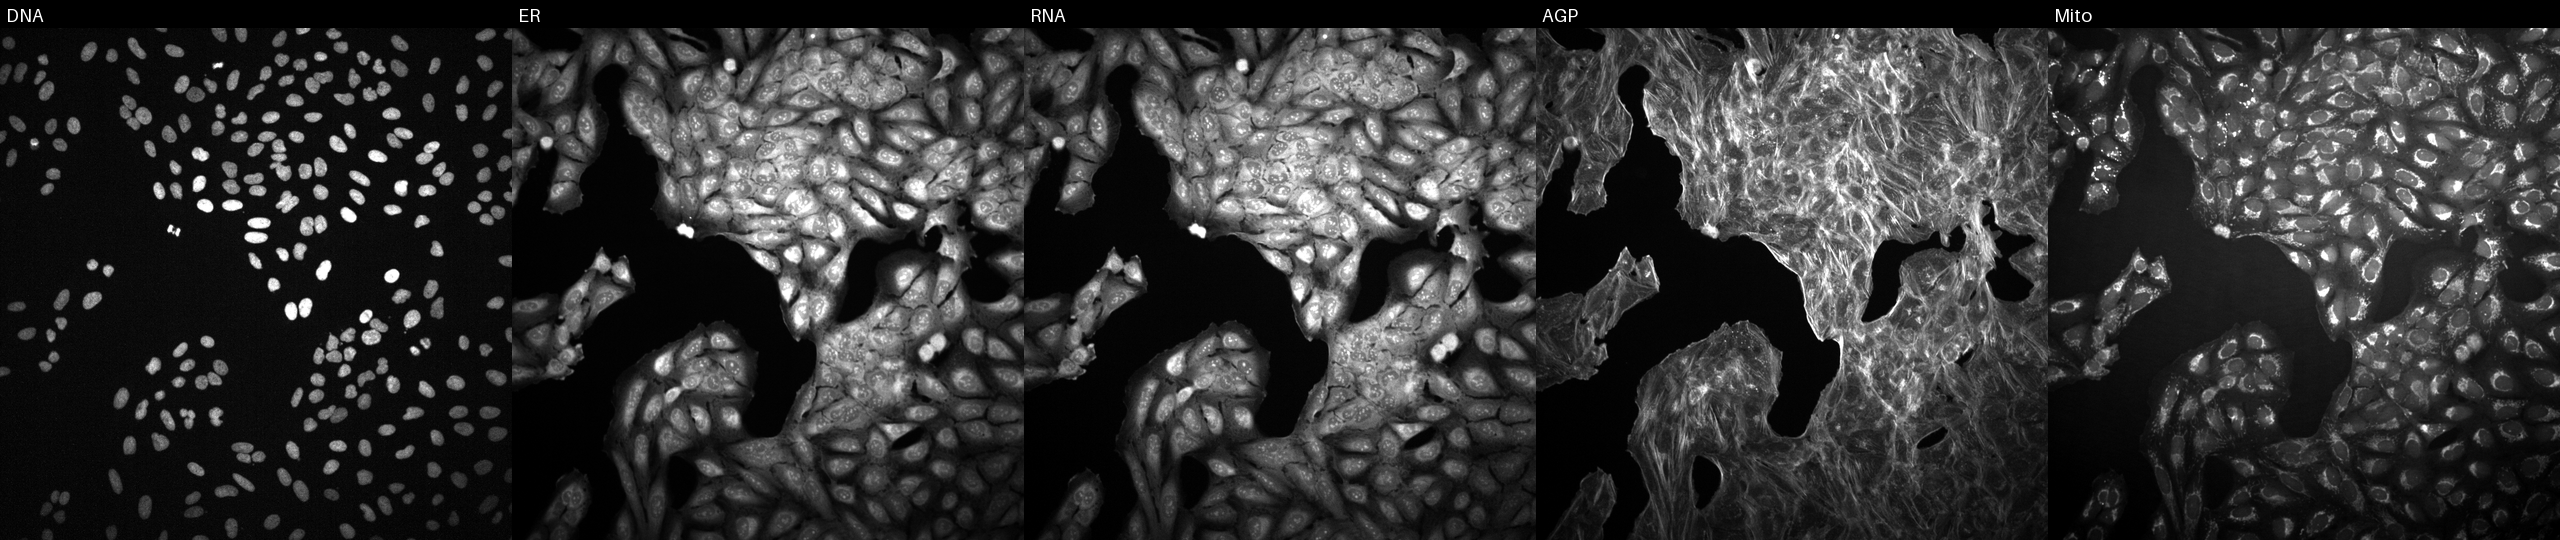
High-content fluorescence microscopy (Cell Painting). Cell line: U2OS. Perturbation: treated with a small-molecule compound (InChIKey GMROZDPZEUVIGD-UHFFFAOYSA-N). Panels show, left to right, DNA (nuclei); ER (endoplasmic reticulum); RNA (nucleoli and cytoplasmic RNA); AGP (actin cytoskeleton, Golgi, and plasma membrane); Mito (mitochondria).